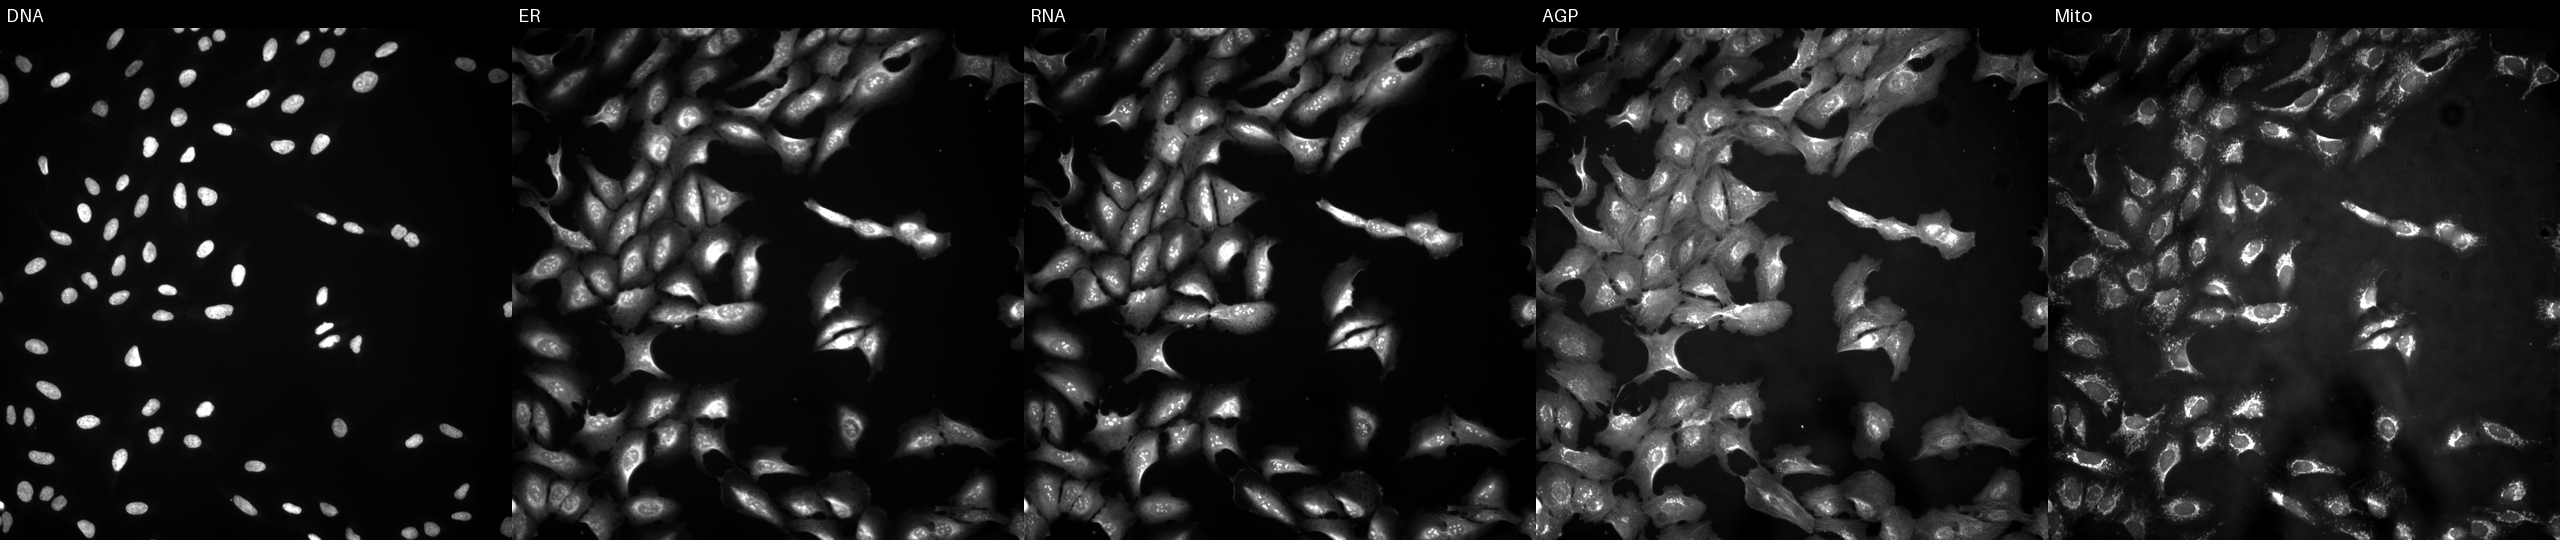
Five-channel Cell Painting image of U2OS cells overexpressing ZDHHC4 via ORF transduction (JUMP id JCP2022_903315). From left to right: Hoechst 33342, concanavalin A, SYTO 14, phalloidin and WGA, MitoTracker.